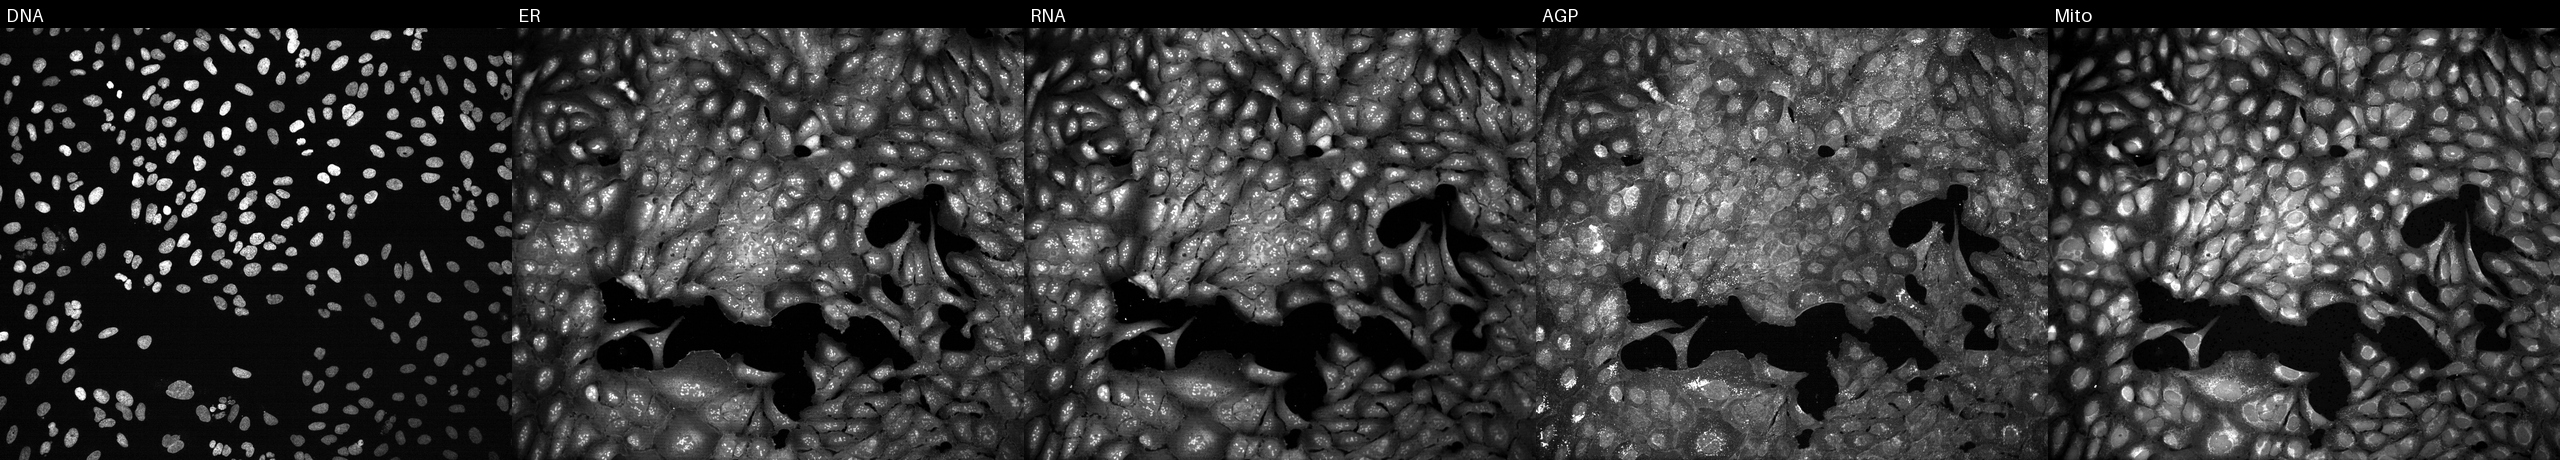
This image strip shows the five Cell Painting channels for a single field of U2OS cells CRISPR-edited to disrupt ATP2A3. The five panels, left to right, show DNA, ER, RNA, AGP, and Mito. Source 13, plate CP-CC9-R1-02, well L20.